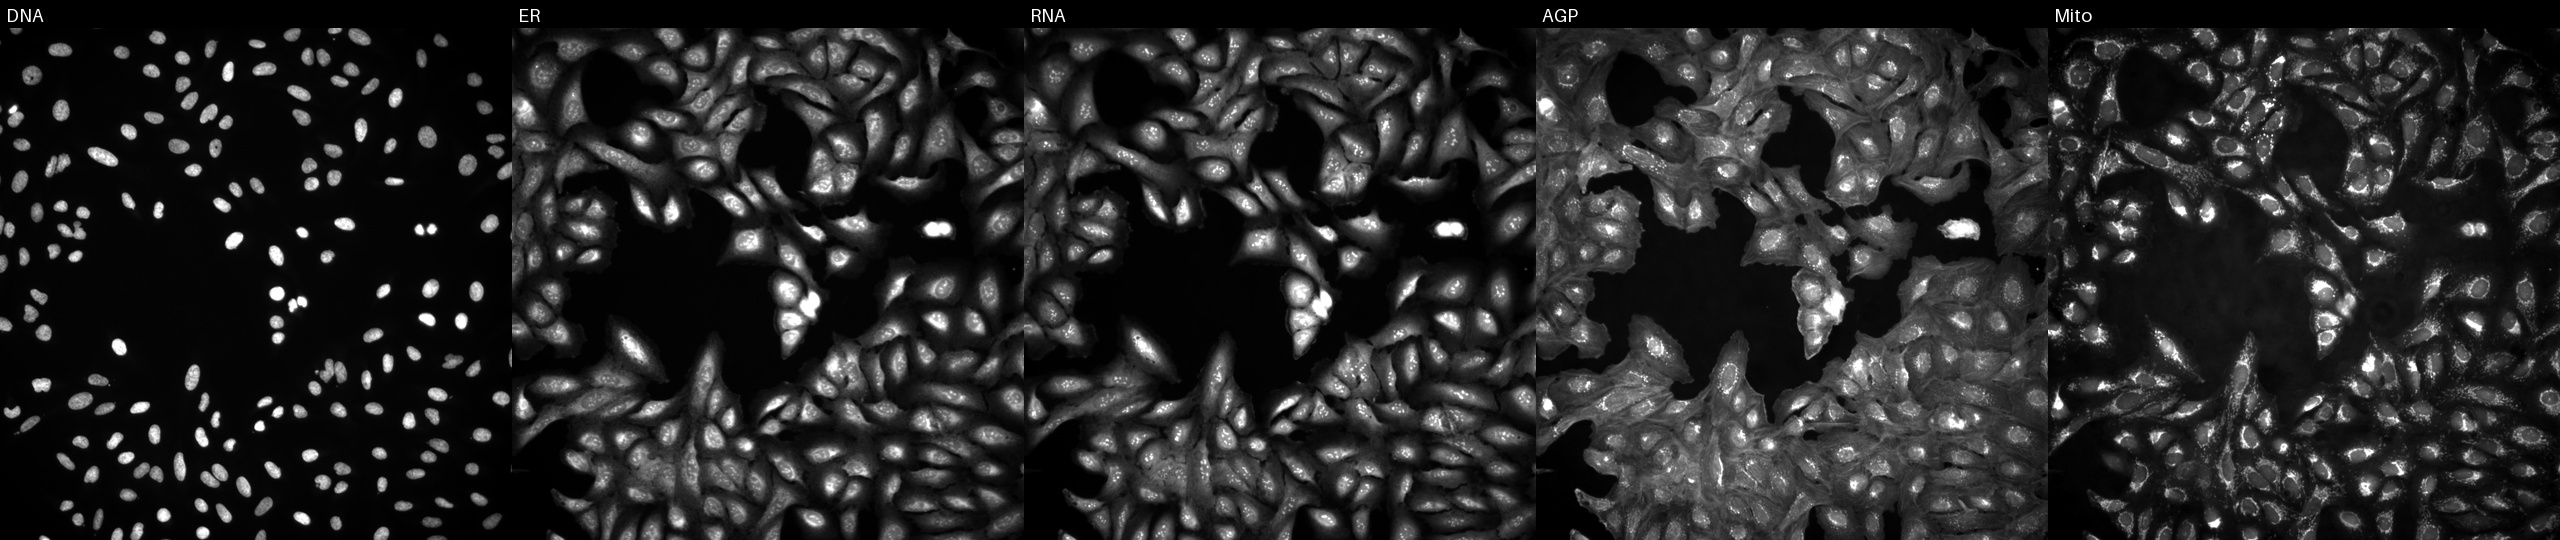
Five-channel Cell Painting image of U2OS cells in an empty control well (no perturbation). The five panels, left to right, show Hoechst 33342, concanavalin A, SYTO 14, phalloidin and WGA, MitoTracker.